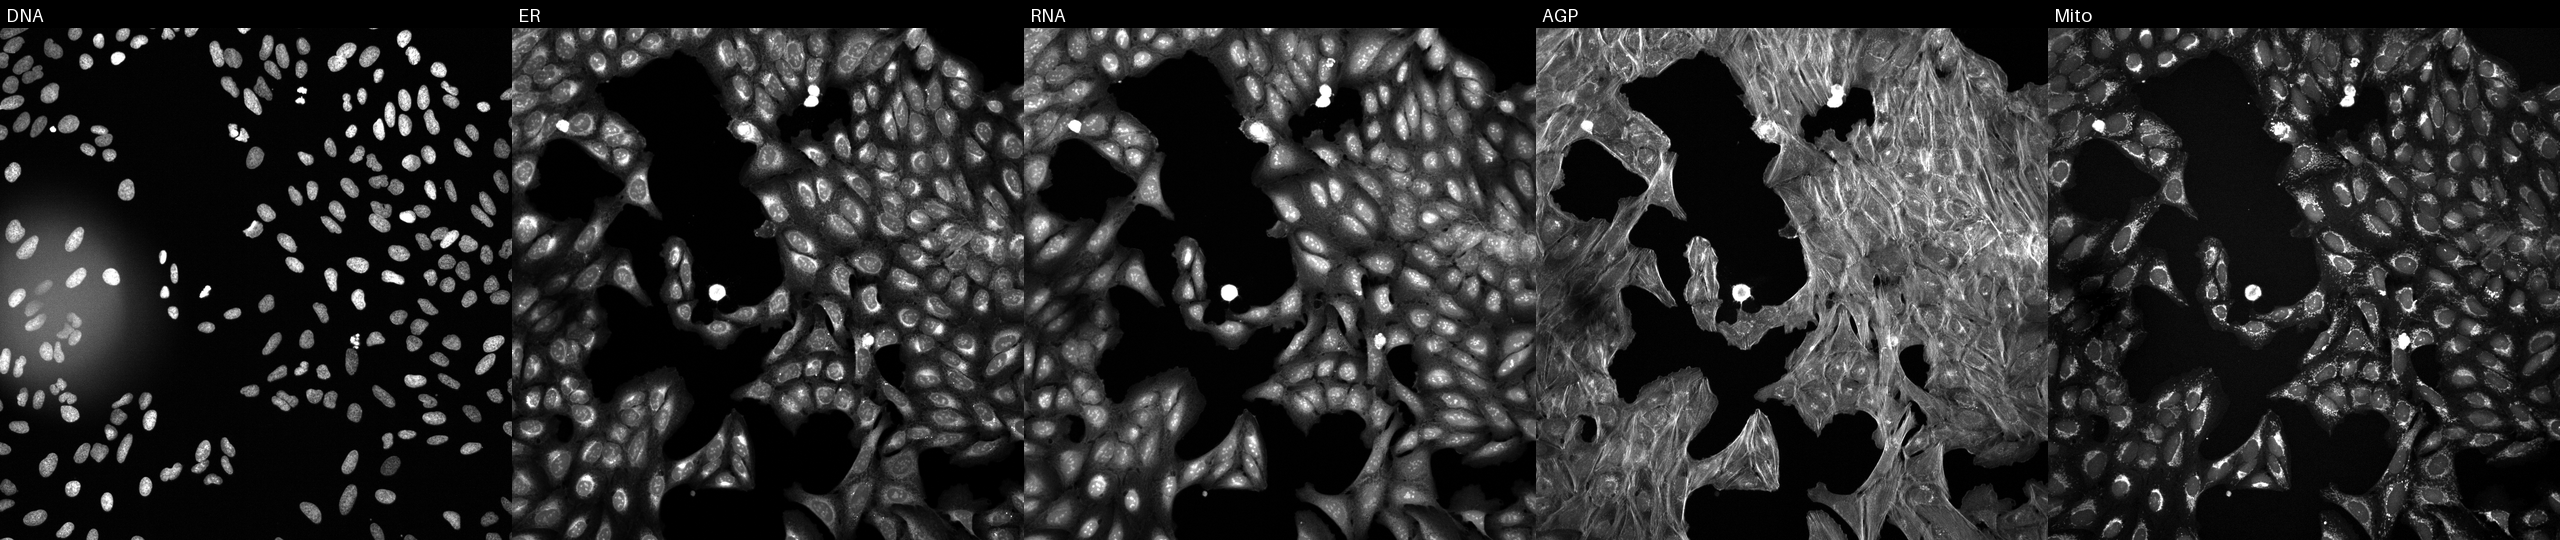
U2OS cells, Cell Painting assay, treated with DMSO vehicle only (negative control) (JUMP id JCP2022_033924). Panels show, left to right, DNA (nuclei); ER (endoplasmic reticulum); RNA (nucleoli and cytoplasmic RNA); AGP (actin cytoskeleton, Golgi, and plasma membrane); Mito (mitochondria). Each panel is percentile-stretched 16-bit fluorescence. Source 6, plate 110000293082, well L02.